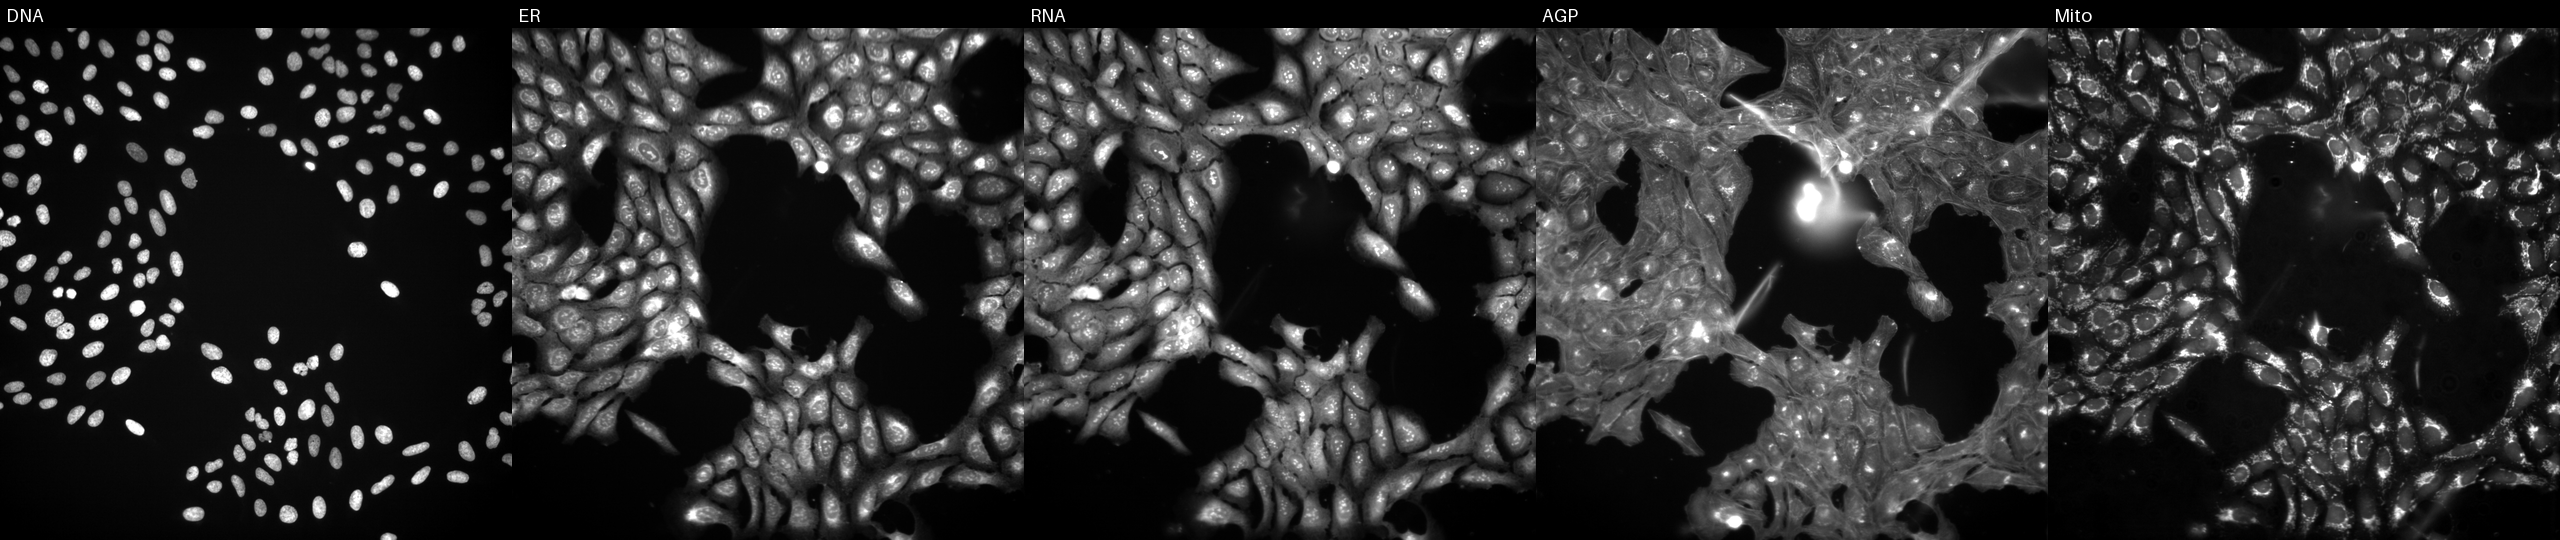
JUMP Cell Painting — COMPOUND plate. U2OS cells perturbed with a small-molecule compound (InChIKey TWEOOGHKGYXXRJ-UHFFFAOYSA-N) (JUMP id JCP2022_087136). Panels show, left to right, Hoechst 33342, concanavalin A, SYTO 14, phalloidin and WGA, MitoTracker. Source 3, plate BR5867a3, well A17.